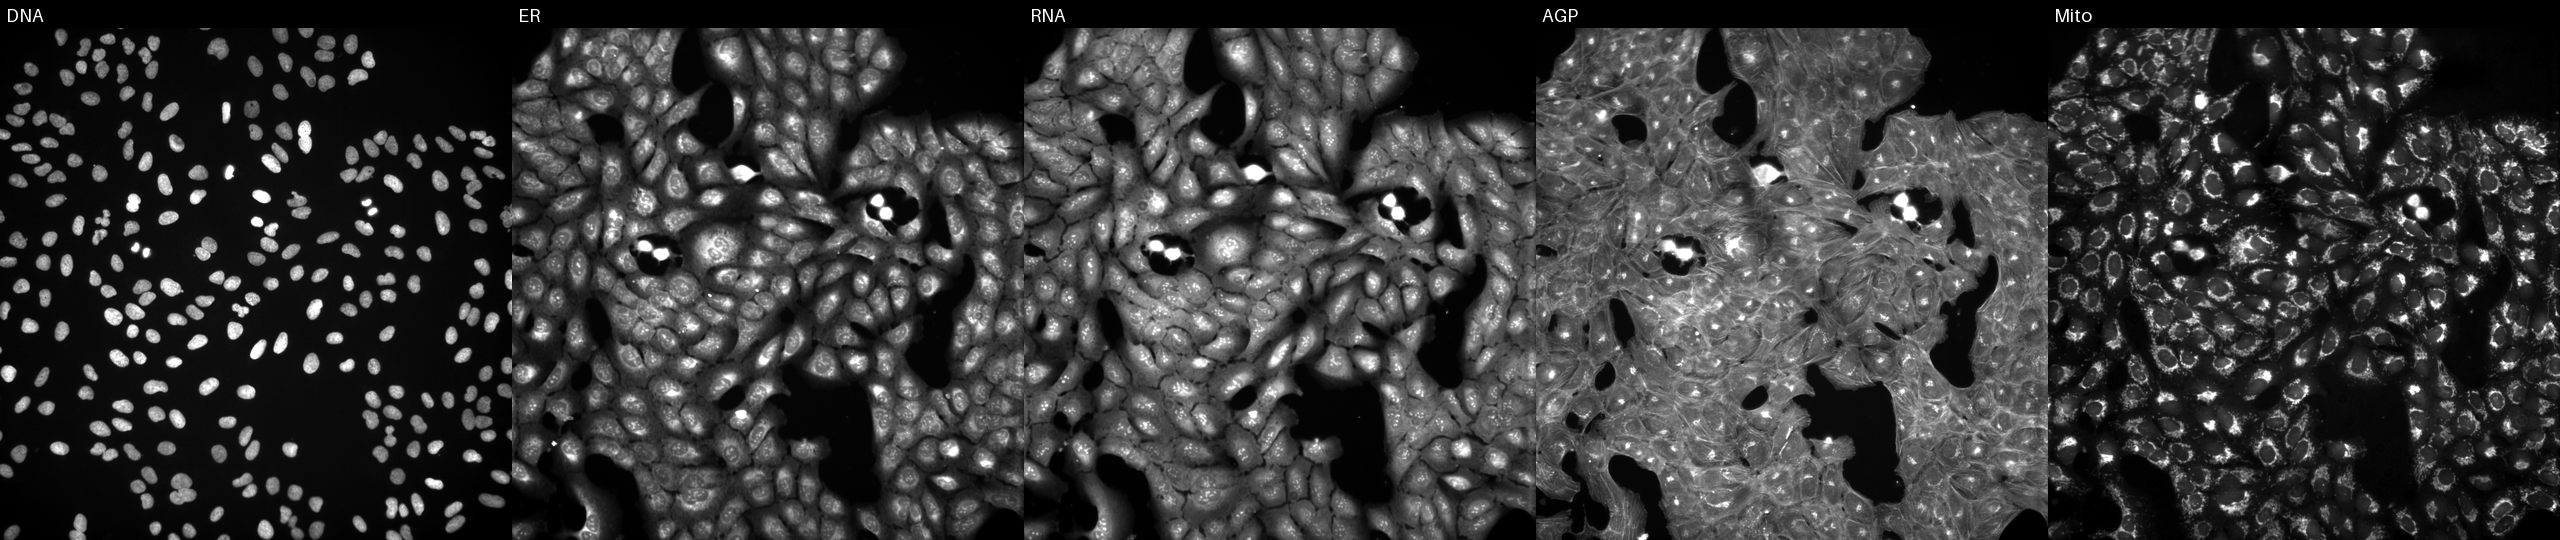
U2OS cells, Cell Painting assay, exposed to a small-molecule compound (InChIKey VUIRVWPJNKZOSS-UHFFFAOYSA-N). The five panels, left to right, show Hoechst 33342, concanavalin A, SYTO 14, phalloidin and WGA, MitoTracker. Each panel is percentile-stretched 16-bit fluorescence. Source 3, plate JCPQC053, well D15.